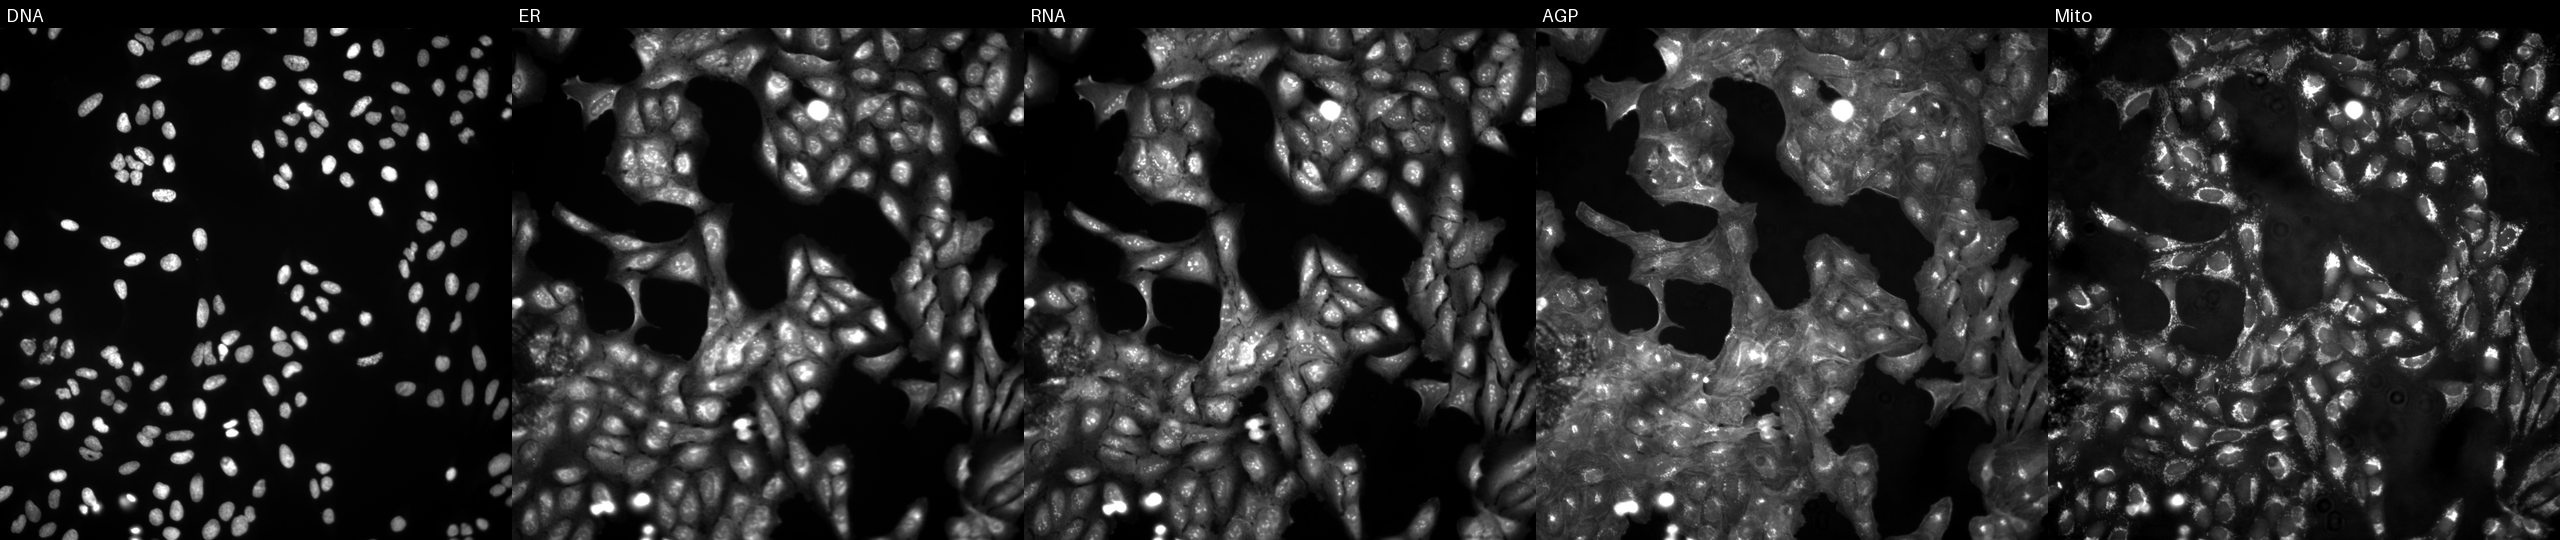
This image strip shows the five Cell Painting channels for a single field of U2OS cells in an empty control well (no perturbation). From left to right: Hoechst 33342, concanavalin A, SYTO 14, phalloidin and WGA, MitoTracker. Source 4, plate BR00123946, well O20.